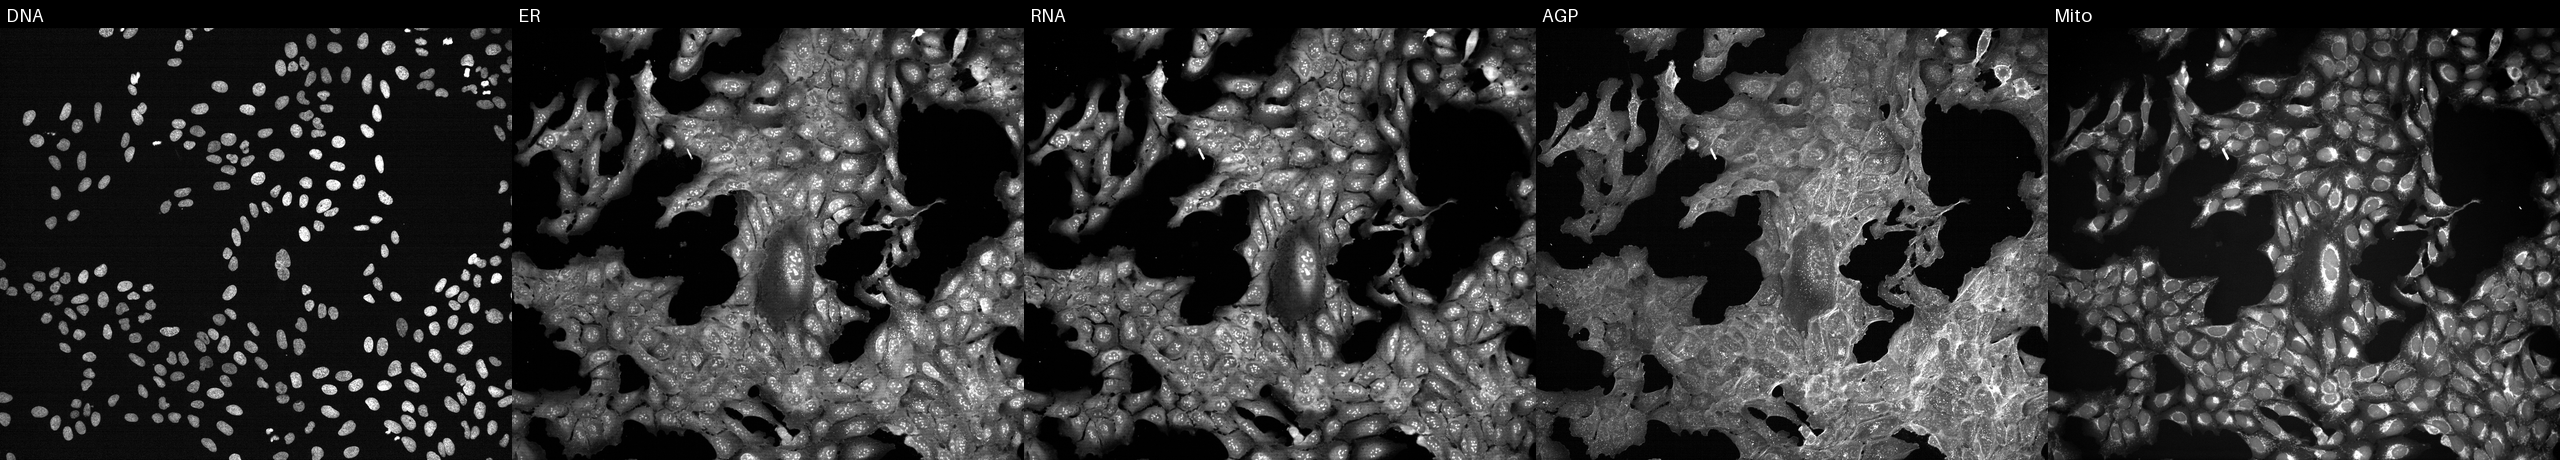
JUMP Cell Painting — TARGET2 plate. U2OS cells exposed to a small-molecule compound (InChIKey JYLNVJYYQQXNEK-UHFFFAOYSA-N) (JUMP id JCP2022_042960). Panels show, left to right, DNA (nuclei); ER (endoplasmic reticulum); RNA (nucleoli and cytoplasmic RNA); AGP (actin cytoskeleton, Golgi, and plasma membrane); Mito (mitochondria). Source 7, plate CP3-SC1-25, well I03.